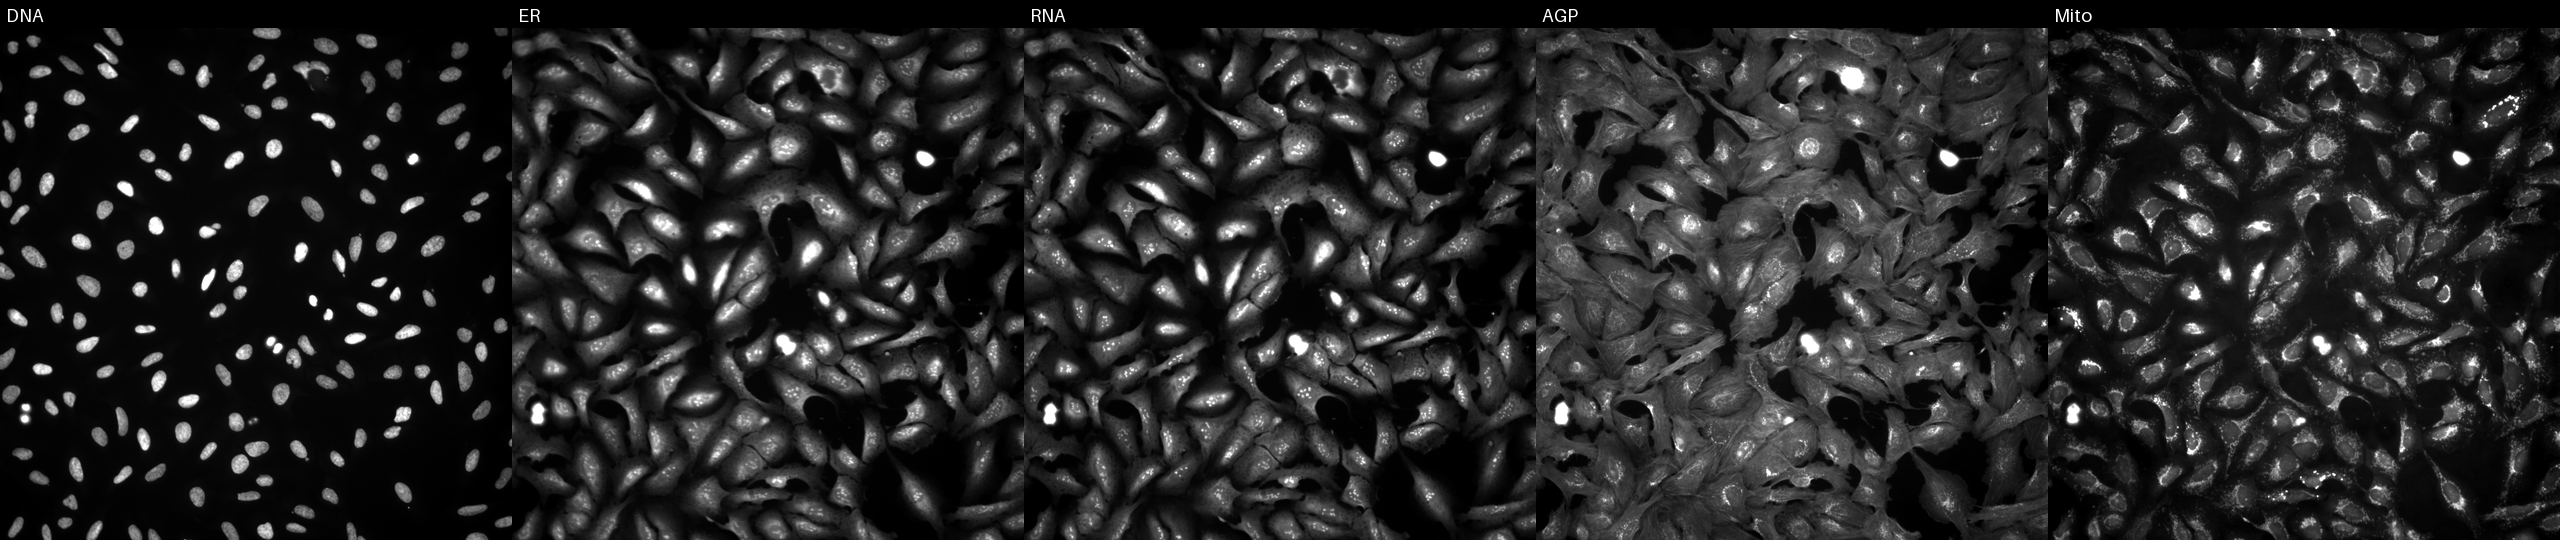
High-content fluorescence microscopy (Cell Painting). Cell line: U2OS. Perturbation: overexpressing SMAGP via ORF transduction. The five panels, left to right, show DNA, ER, RNA, AGP, and Mito.